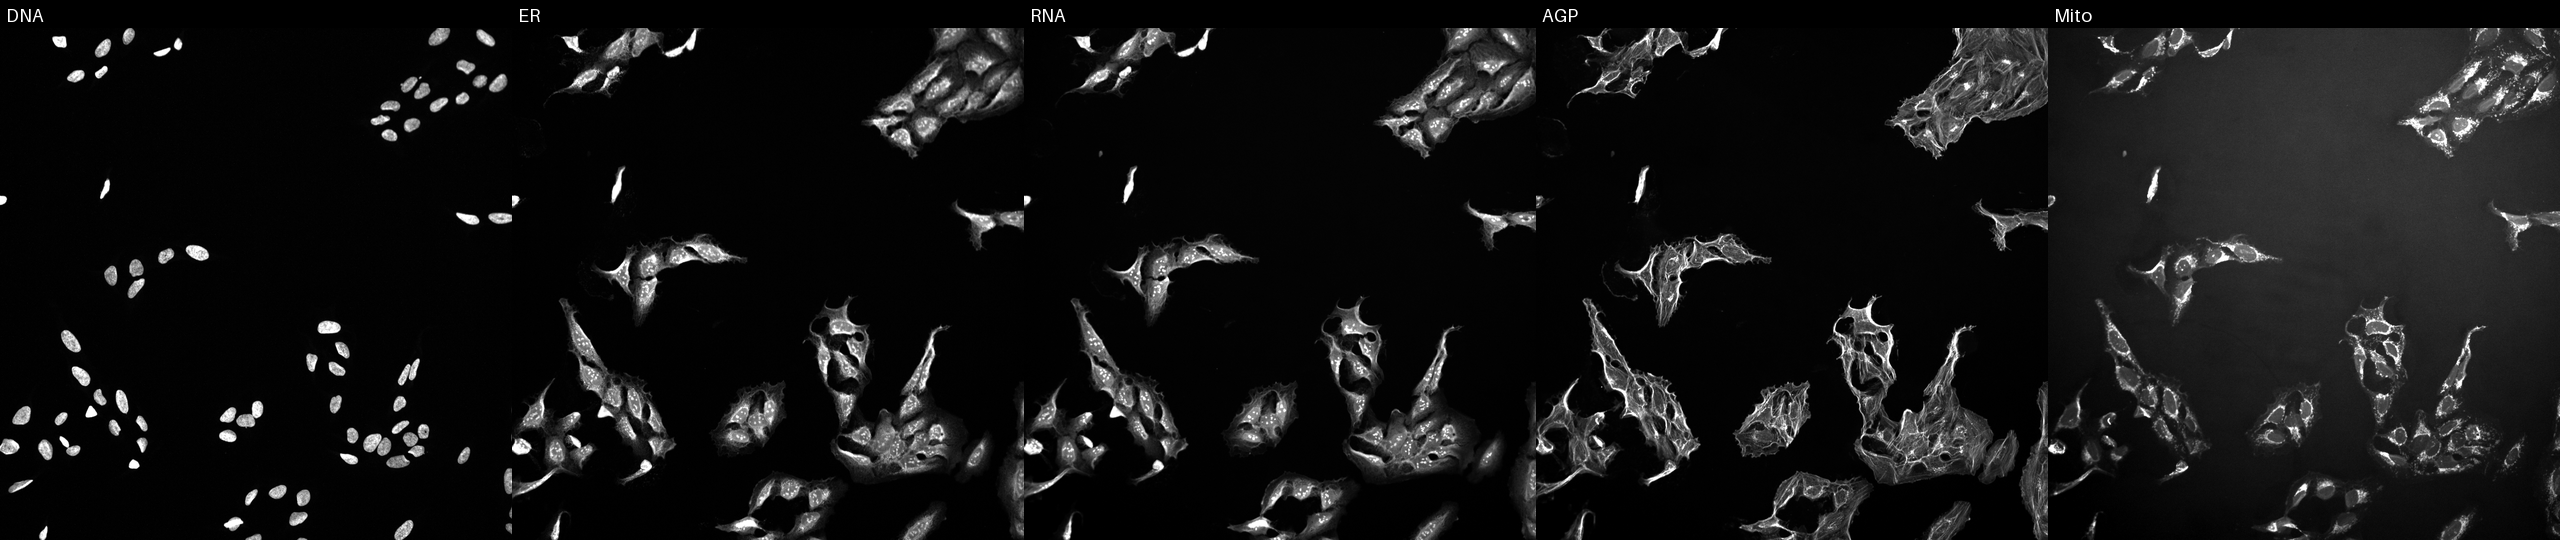
Five-channel Cell Painting image of U2OS cells exposed to DMSO alone as a negative control (JUMP id JCP2022_033924). The five panels, left to right, show DNA (nuclei); ER (endoplasmic reticulum); RNA (nucleoli and cytoplasmic RNA); AGP (actin cytoskeleton, Golgi, and plasma membrane); Mito (mitochondria).